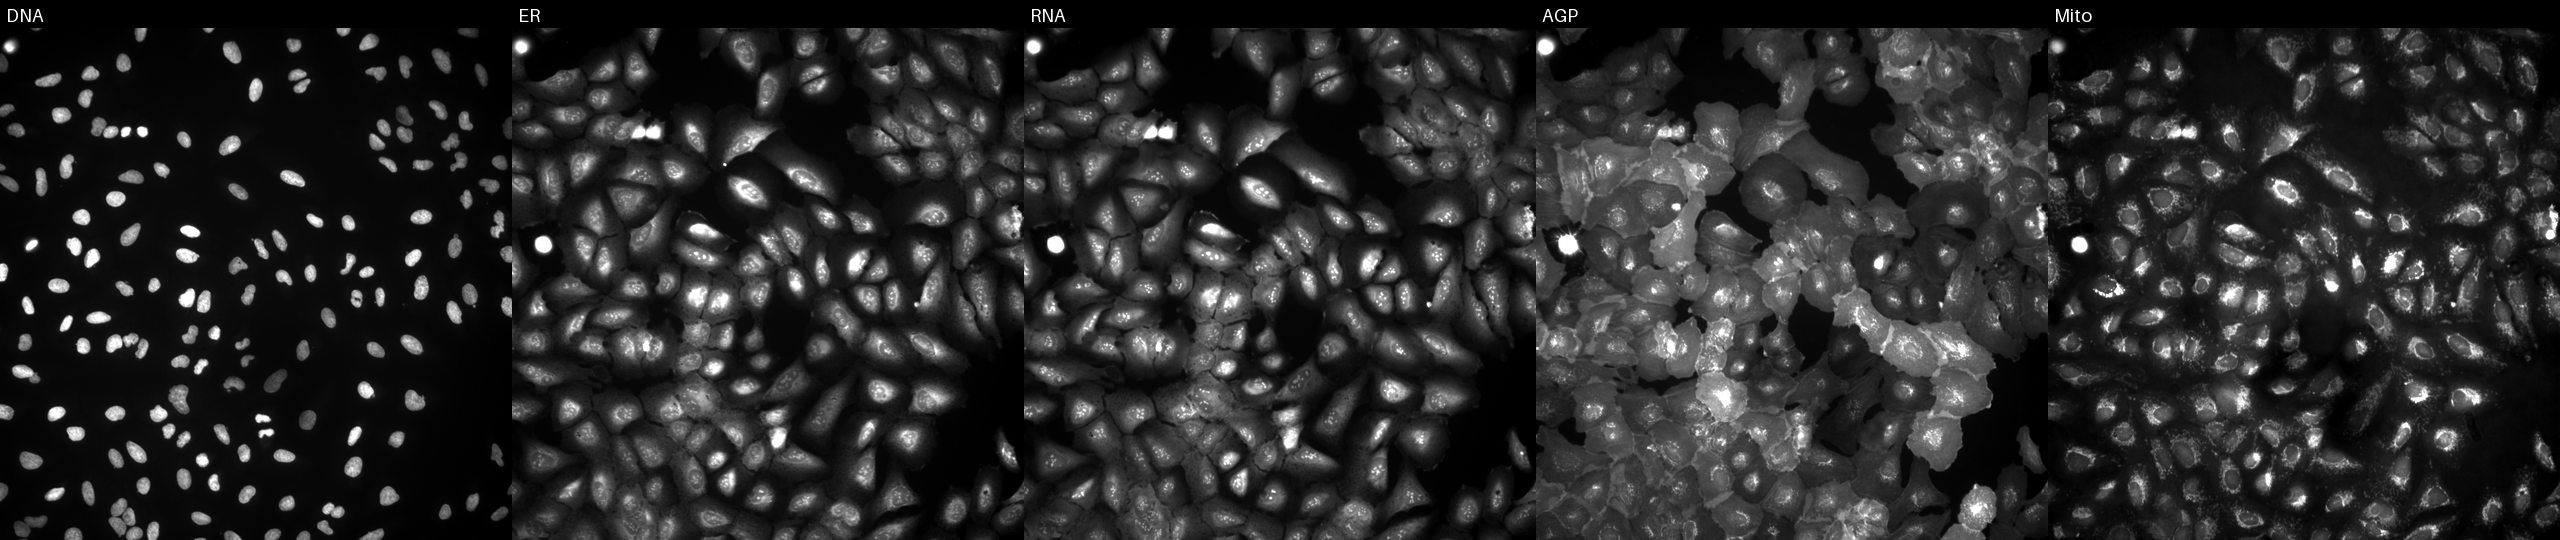
U2OS cells, Cell Painting assay, overexpressing LRRC4 via ORF transduction (JUMP id JCP2022_903682). Channels (left→right): DNA, ER, RNA, AGP, and Mito. Each panel is percentile-stretched 16-bit fluorescence.